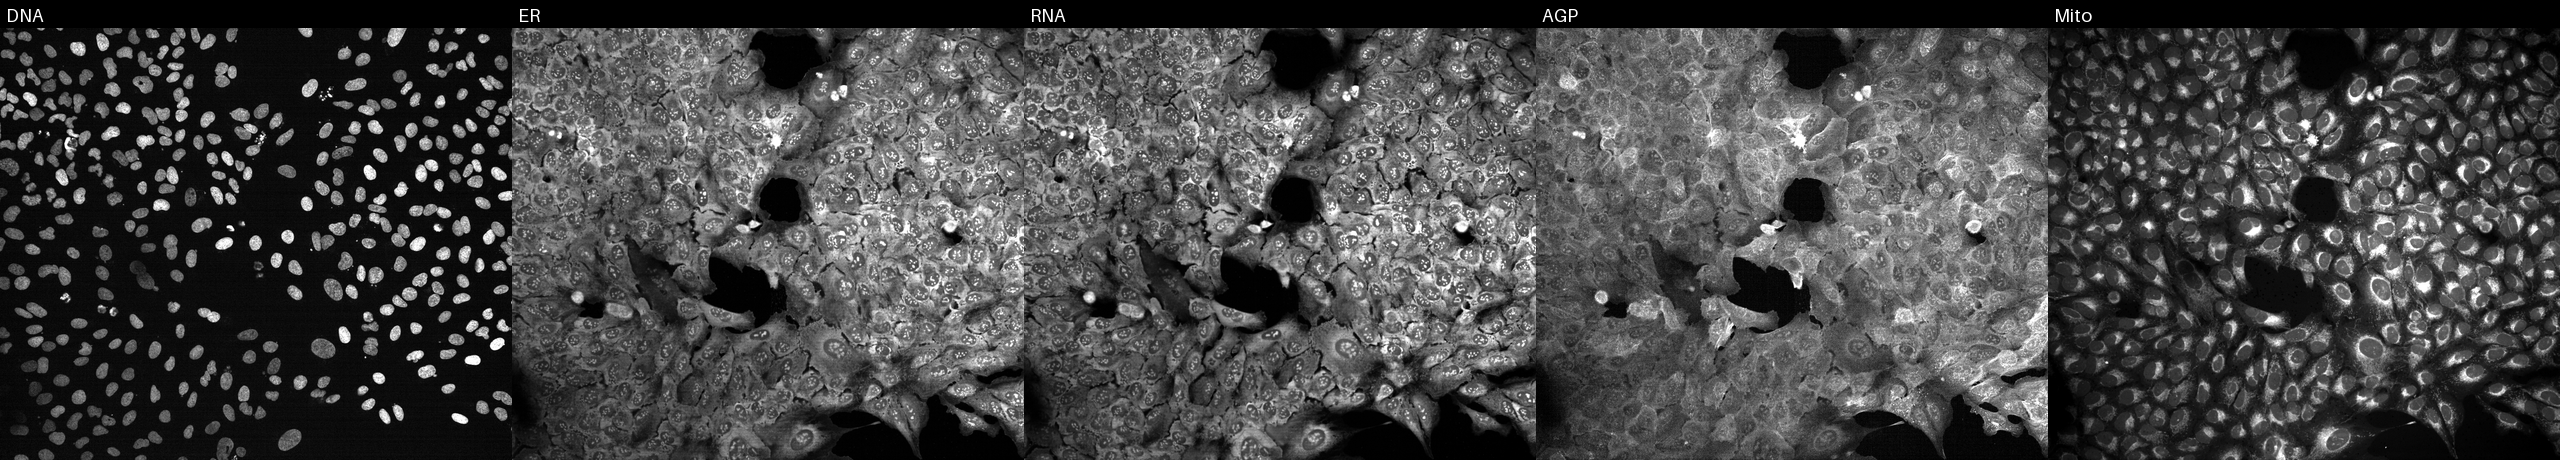
Panels show, left to right, DNA, ER, RNA, AGP, and Mito. U2OS osteosarcoma cells CRISPR-edited to disrupt SLCO1C1 (JUMP id JCP2022_806604). Cell Painting assay, JUMP-CP dataset.